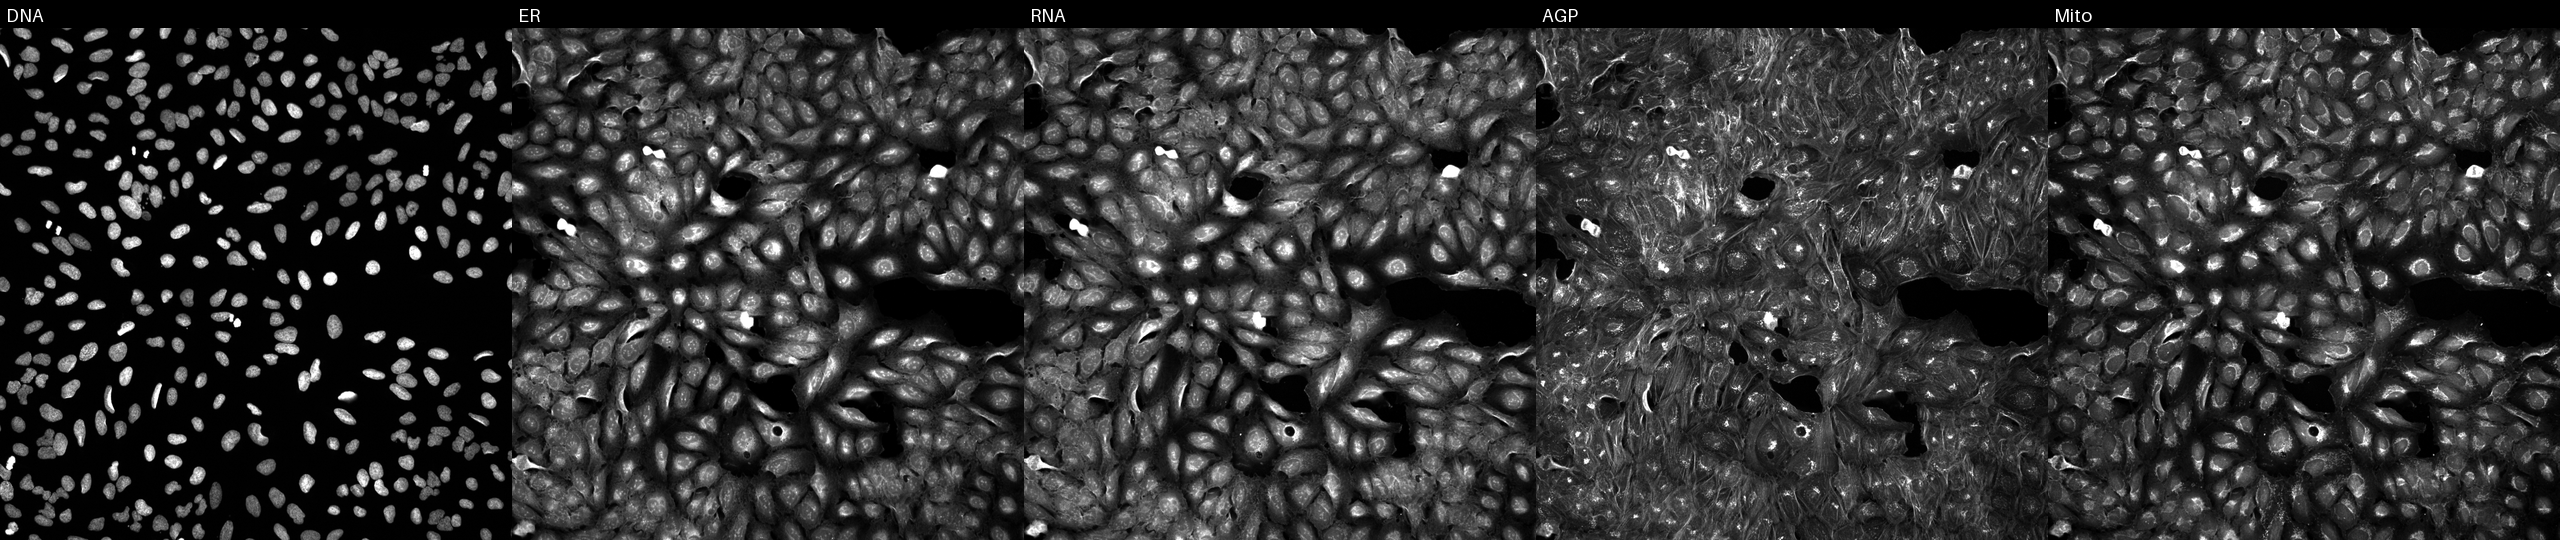
U2OS cells, Cell Painting assay, exposed to a small-molecule compound (InChIKey ILIMDZVZJGBMIB-UHFFFAOYSA-N) [SMILES: CN(CCN1CCN(S(=O)(=O)Cc2ccon2)CC1)Cc1ccc(F)cc1] (JUMP id JCP2022_035796). From left to right: DNA (nuclei); ER (endoplasmic reticulum); RNA (nucleoli and cytoplasmic RNA); AGP (actin cytoskeleton, Golgi, and plasma membrane); Mito (mitochondria). Each panel is percentile-stretched 16-bit fluorescence. Source 5, plate APTJUM106, well L08.